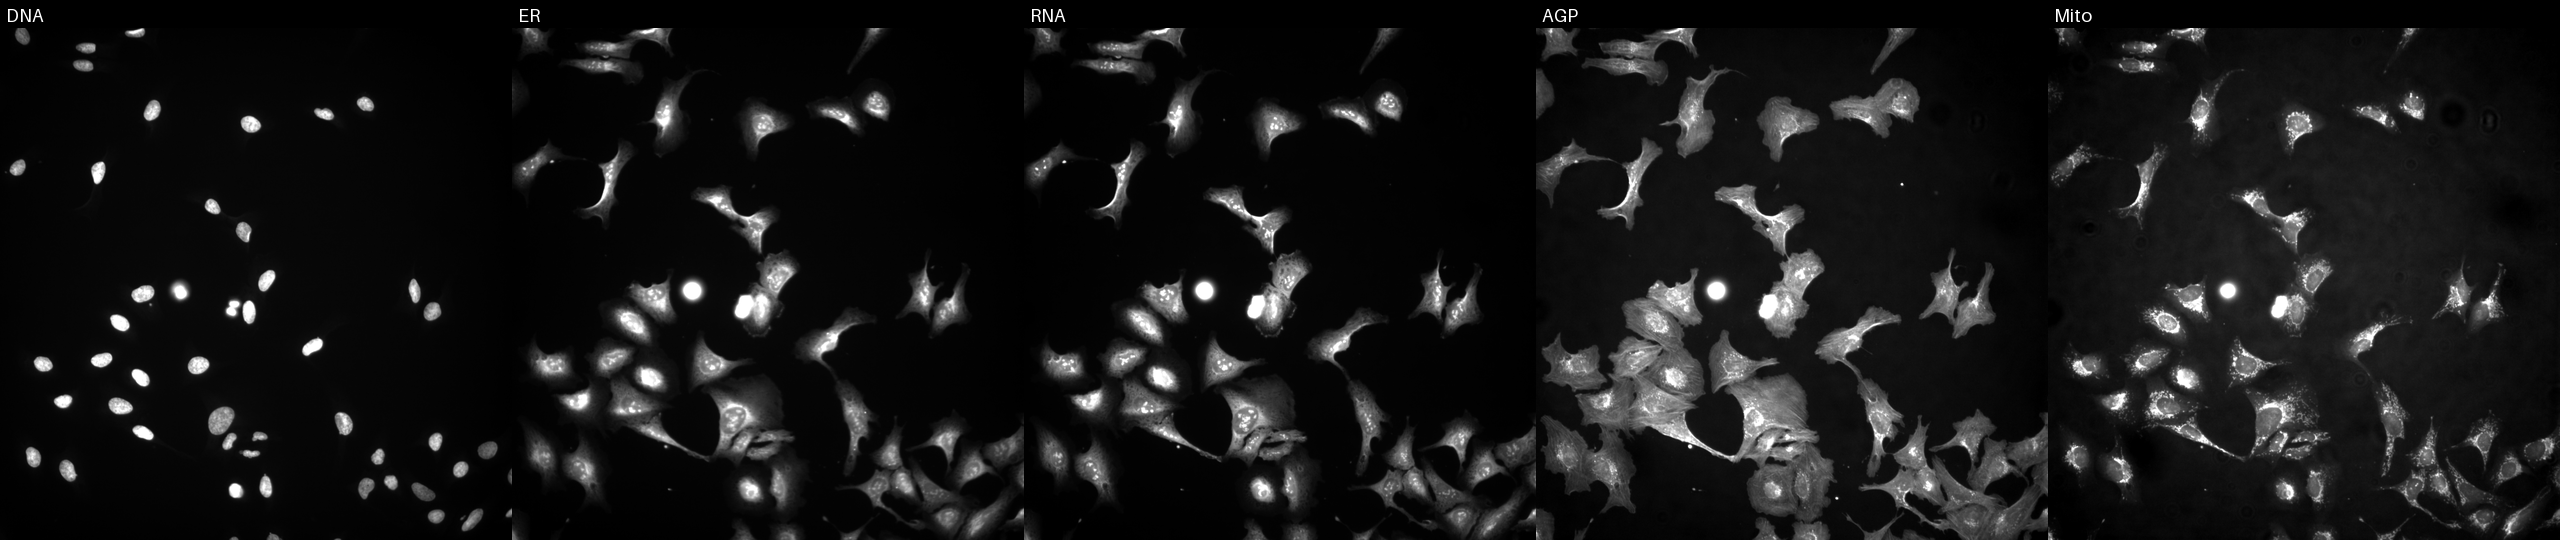
JUMP Cell Painting — ORF plate. U2OS cells with HMGCR overexpressed (ORF) (JUMP id JCP2022_900707). Panels show, left to right, DNA, ER, RNA, AGP, and Mito. Source 4, plate BR00124784, well O11.